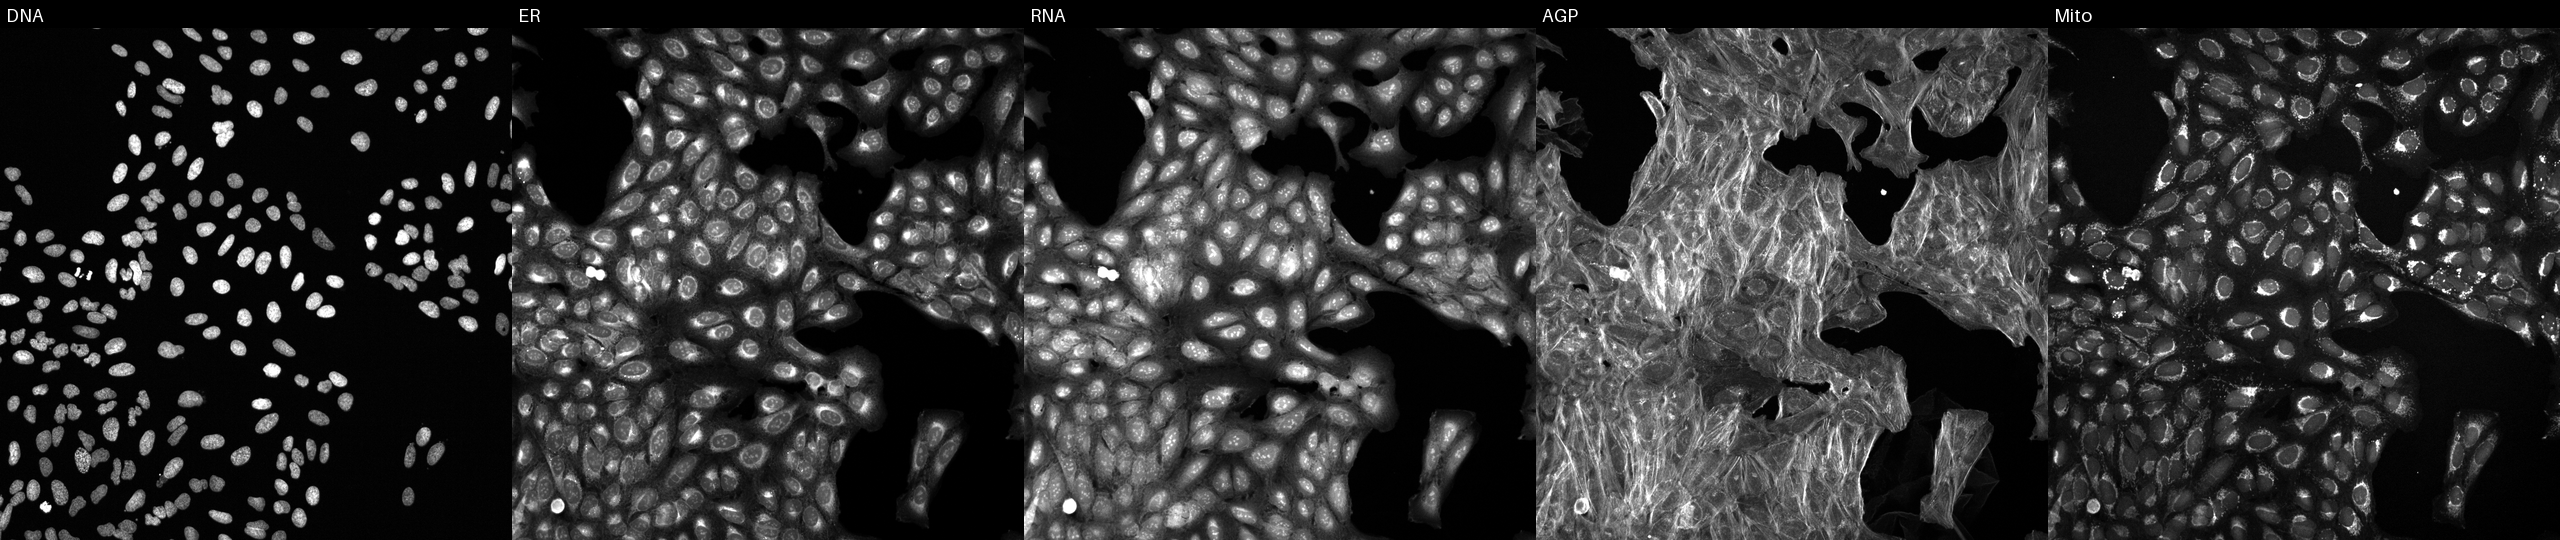
U2OS cells, Cell Painting assay, exposed to DMSO alone as a negative control (JUMP id JCP2022_033924). Channels (left→right): Hoechst 33342, concanavalin A, SYTO 14, phalloidin and WGA, MitoTracker. Each panel is percentile-stretched 16-bit fluorescence.